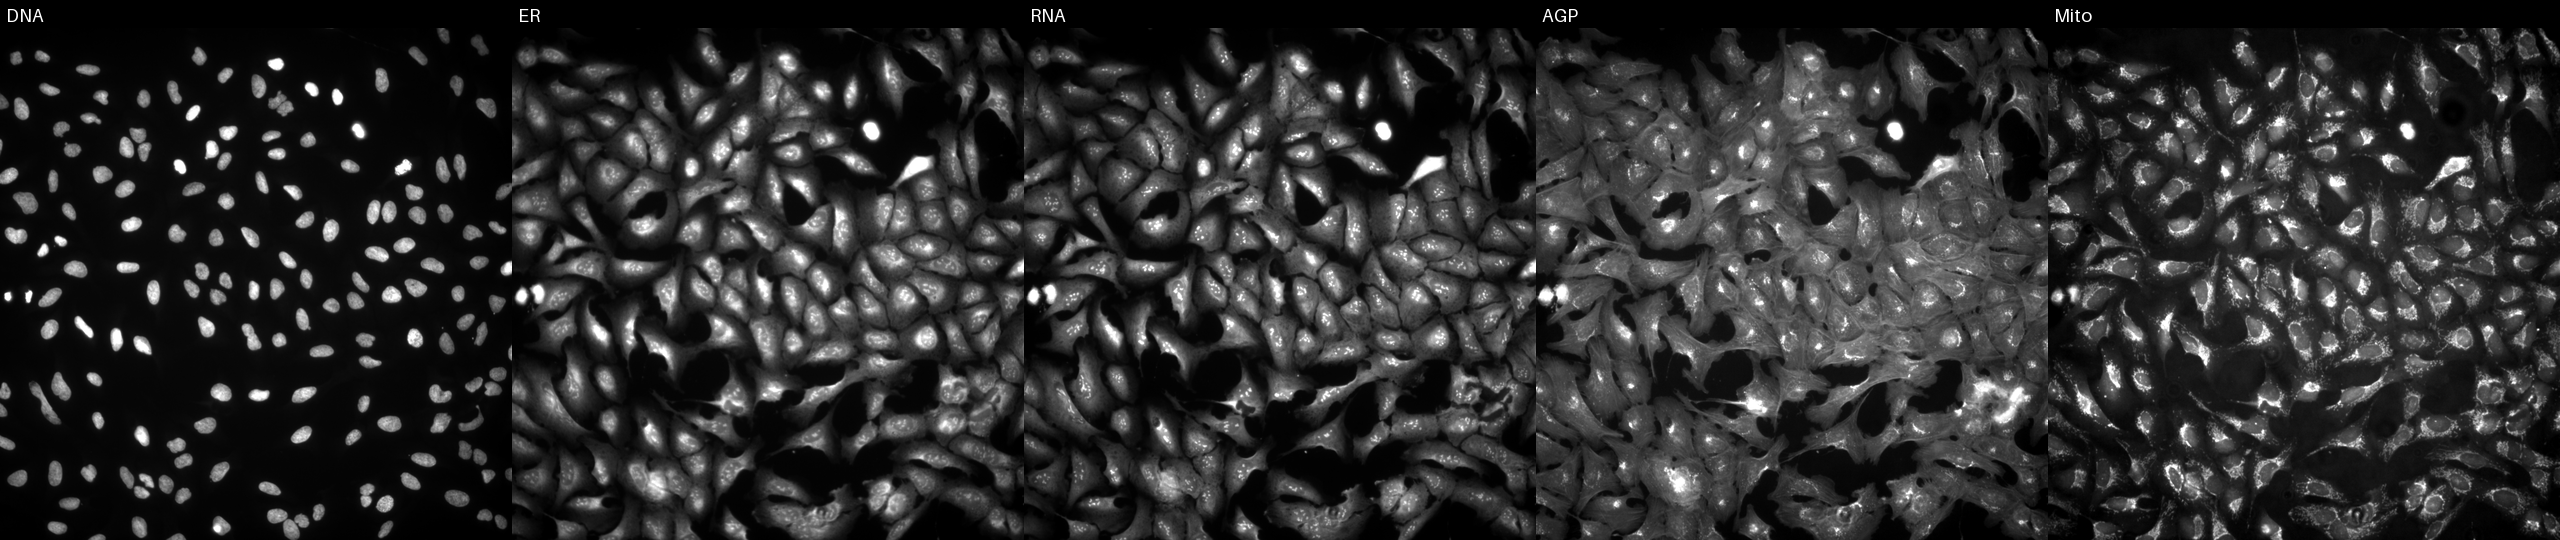
This image strip shows the five Cell Painting channels for a single field of U2OS cells transduced with an ORF construct for TARBP2 (JUMP id JCP2022_901531). Panels show, left to right, DNA, ER, RNA, AGP, and Mito.